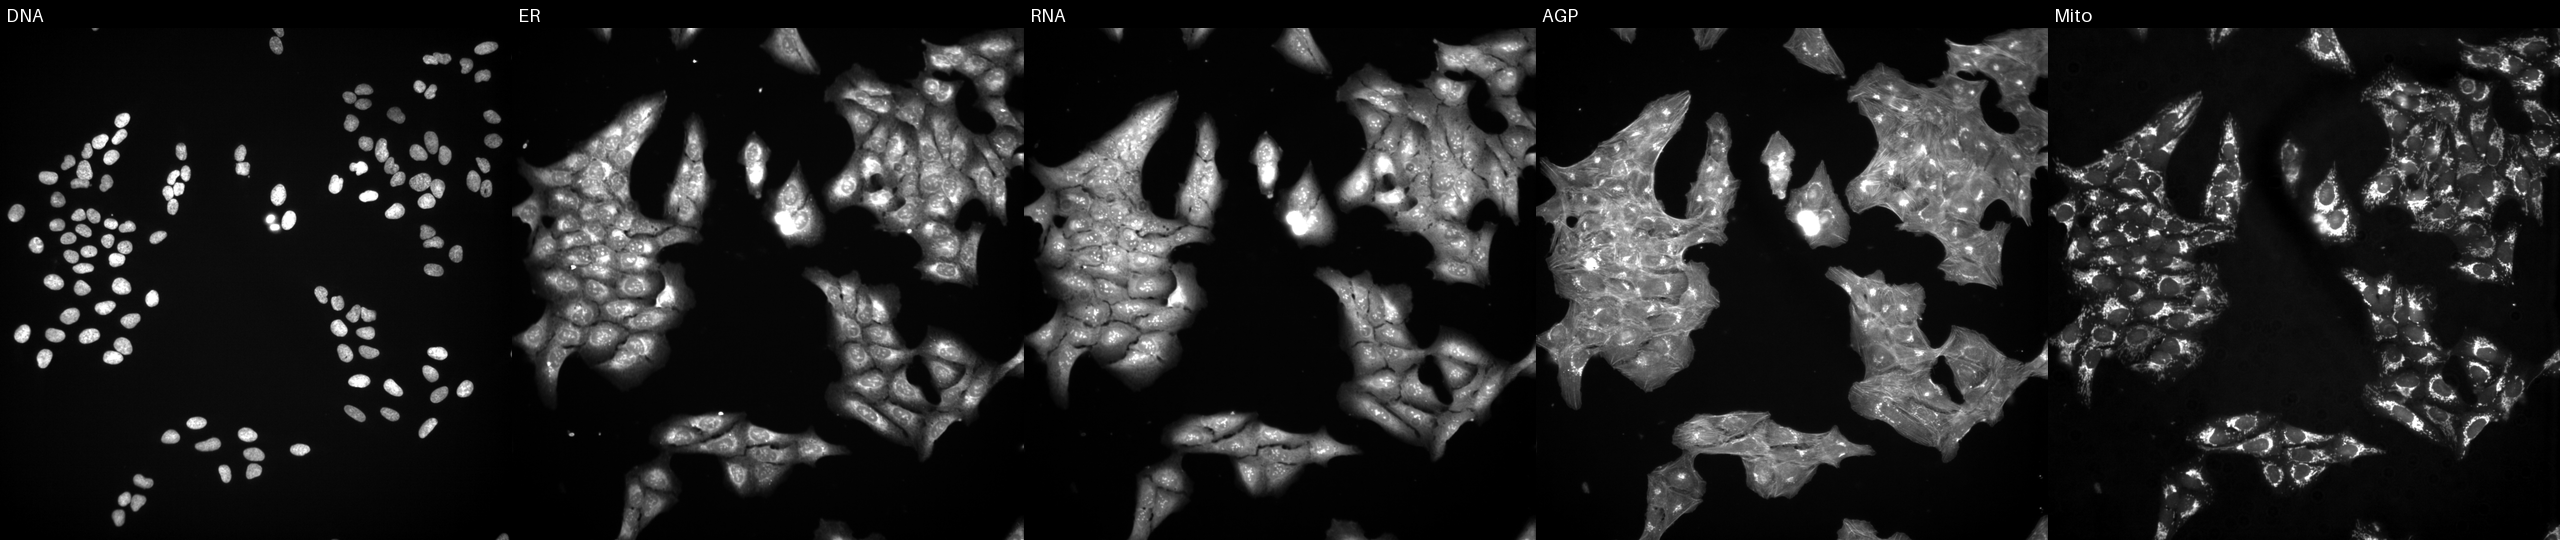
Five-channel Cell Painting image of U2OS cells perturbed with a small-molecule compound (InChIKey FYIBXBFDXNPBSF-UHFFFAOYSA-N) [SMILES: O=C(NNC(=O)c1ccc(CNS(=O)(=O)c2ccc(F)c(Cl)c2)cc1)c1ccccc1]. Panels show, left to right, DNA, ER, RNA, AGP, and Mito.